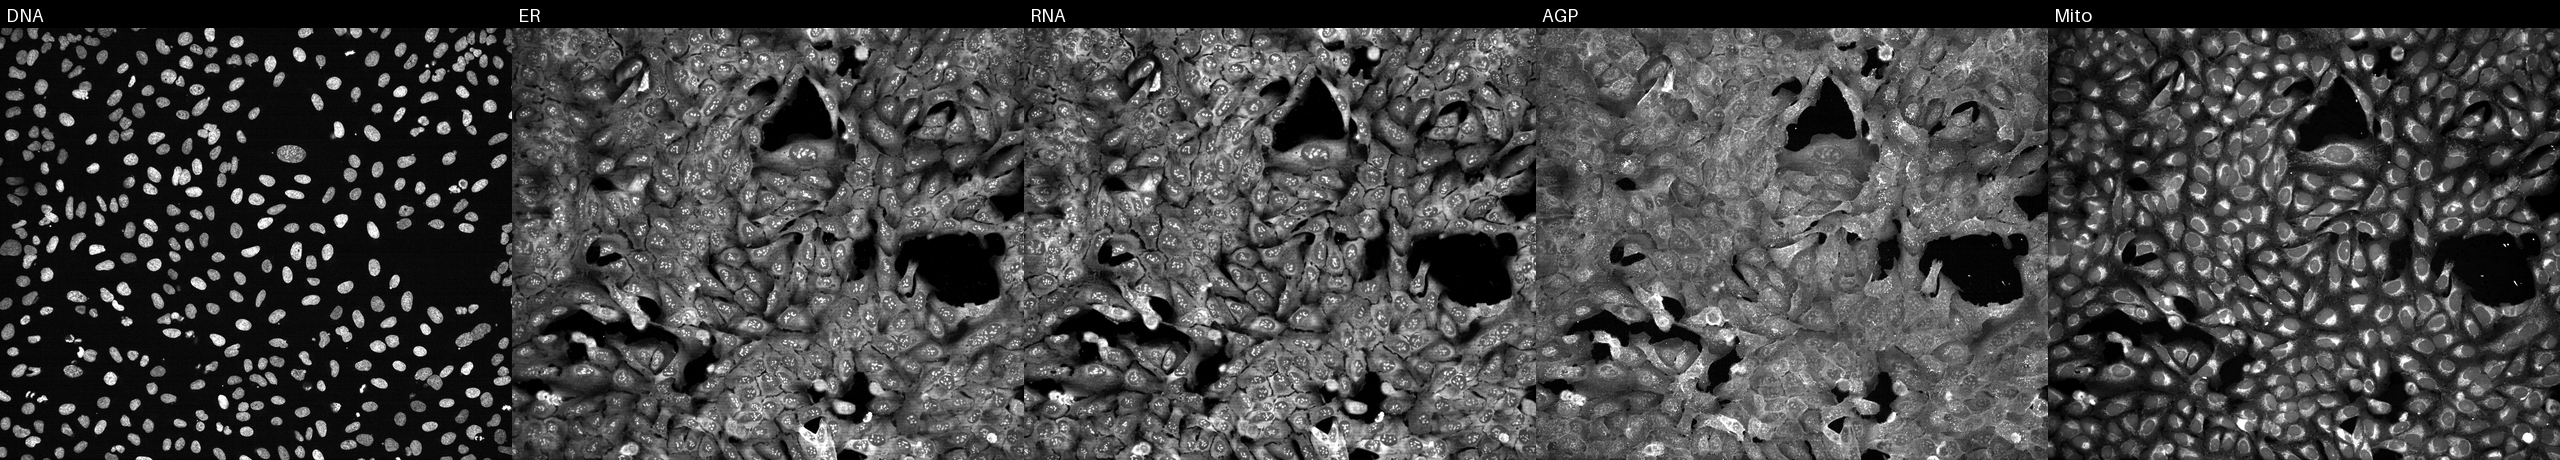
U2OS cells, Cell Painting assay, with GYPC knocked out by CRISPR. Channels (left→right): DNA (nuclei); ER (endoplasmic reticulum); RNA (nucleoli and cytoplasmic RNA); AGP (actin cytoskeleton, Golgi, and plasma membrane); Mito (mitochondria). Each panel is percentile-stretched 16-bit fluorescence. Source 13, plate CP-CC9-R5-01, well E13.